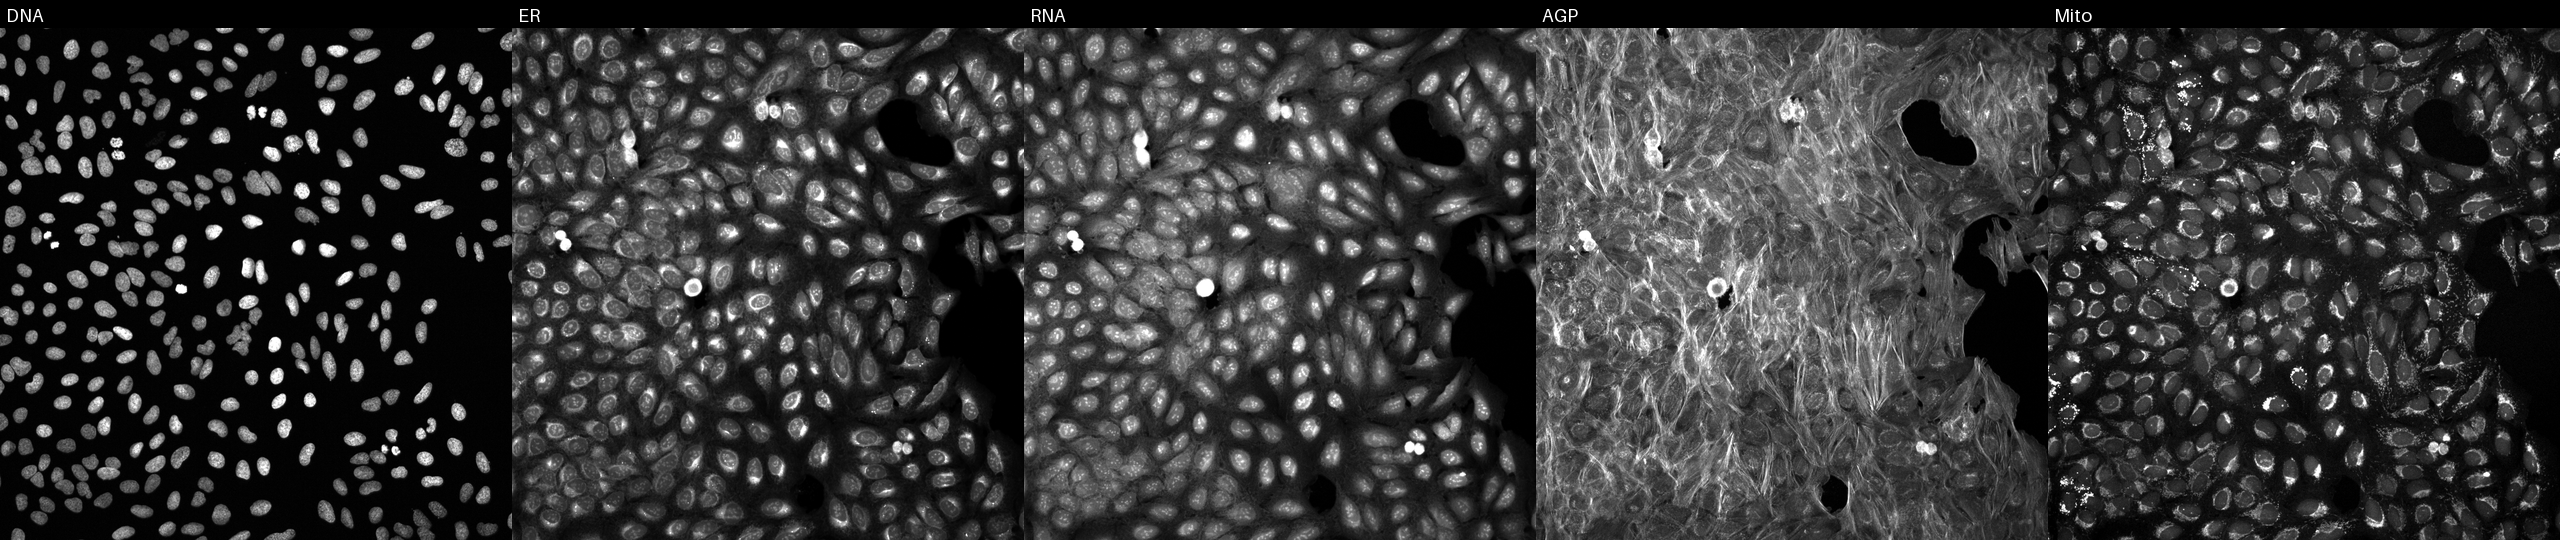
Panels show, left to right, DNA, ER, RNA, AGP, and Mito. U2OS osteosarcoma cells treated with DMSO vehicle only (negative control) (JUMP id JCP2022_033924). Cell Painting assay, JUMP-CP dataset. Source 6, plate 110000293082, well E23.